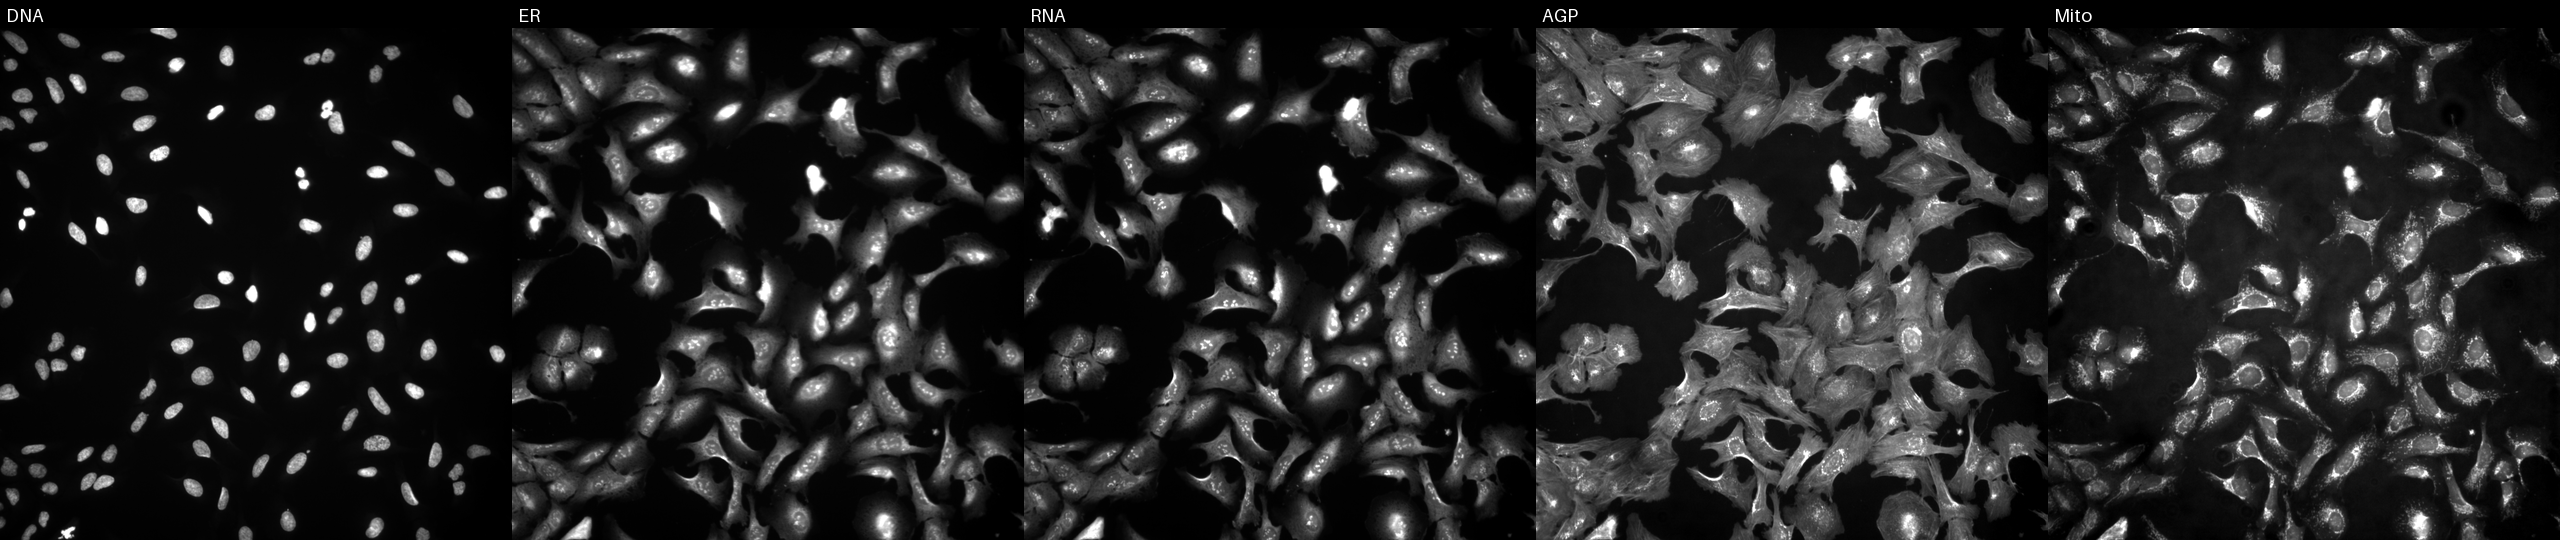
This image strip shows the five Cell Painting channels for a single field of U2OS cells transduced with an ORF construct for TCEAL9. Panels show, left to right, Hoechst 33342, concanavalin A, SYTO 14, phalloidin and WGA, MitoTracker.